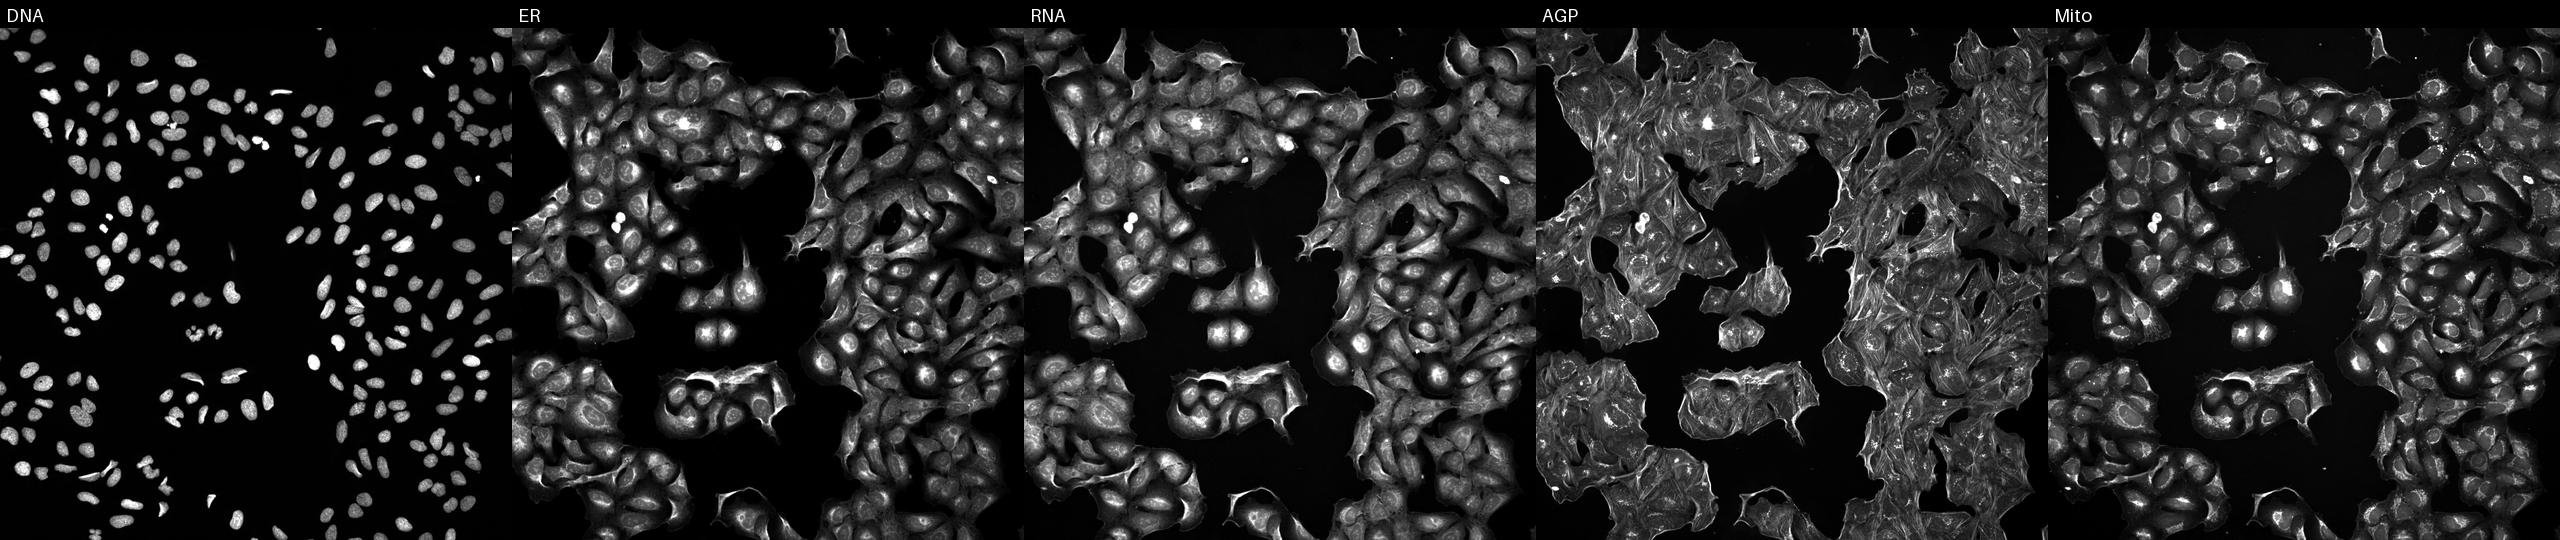
High-content fluorescence microscopy (Cell Painting). Cell line: U2OS. Perturbation: exposed to the positive-control compound NVS-PAK1-1 (JUMP id JCP2022_064022). Channels (left→right): Hoechst 33342, concanavalin A, SYTO 14, phalloidin and WGA, MitoTracker. Source 5, plate ACPJUM032, well J13.